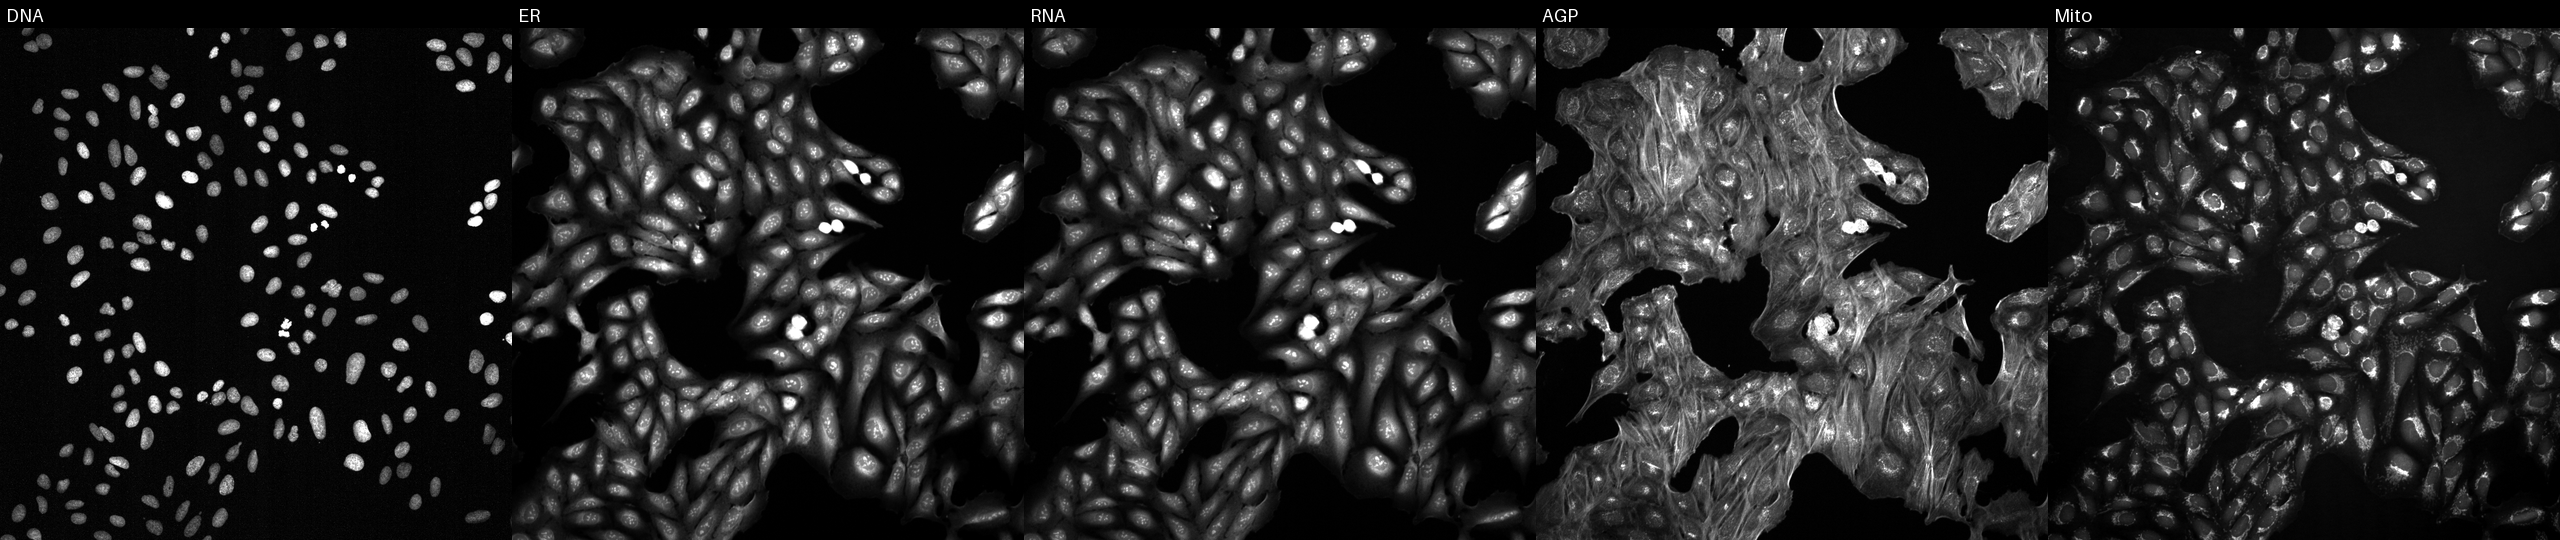
This image strip shows the five Cell Painting channels for a single field of U2OS cells exposed to DMSO alone as a negative control. The five panels, left to right, show Hoechst 33342, concanavalin A, SYTO 14, phalloidin and WGA, MitoTracker.